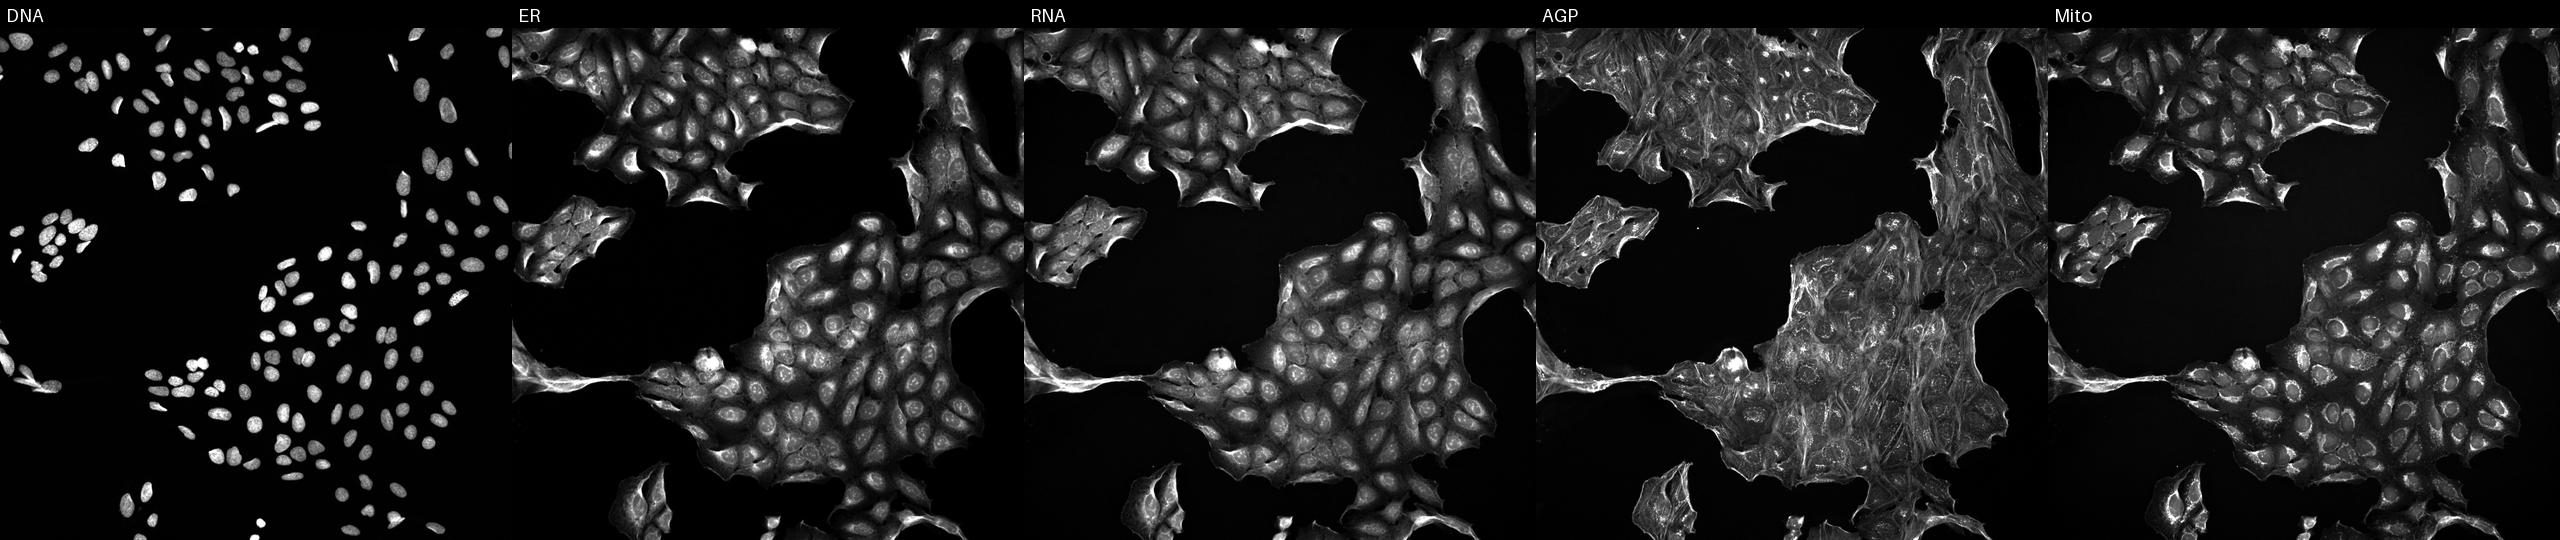
JUMP Cell Painting — TARGET2 plate. U2OS cells exposed to DMSO alone as a negative control (JUMP id JCP2022_033924). Channels (left→right): DNA, ER, RNA, AGP, and Mito. Source 5, plate ACPJUM012, well G04.